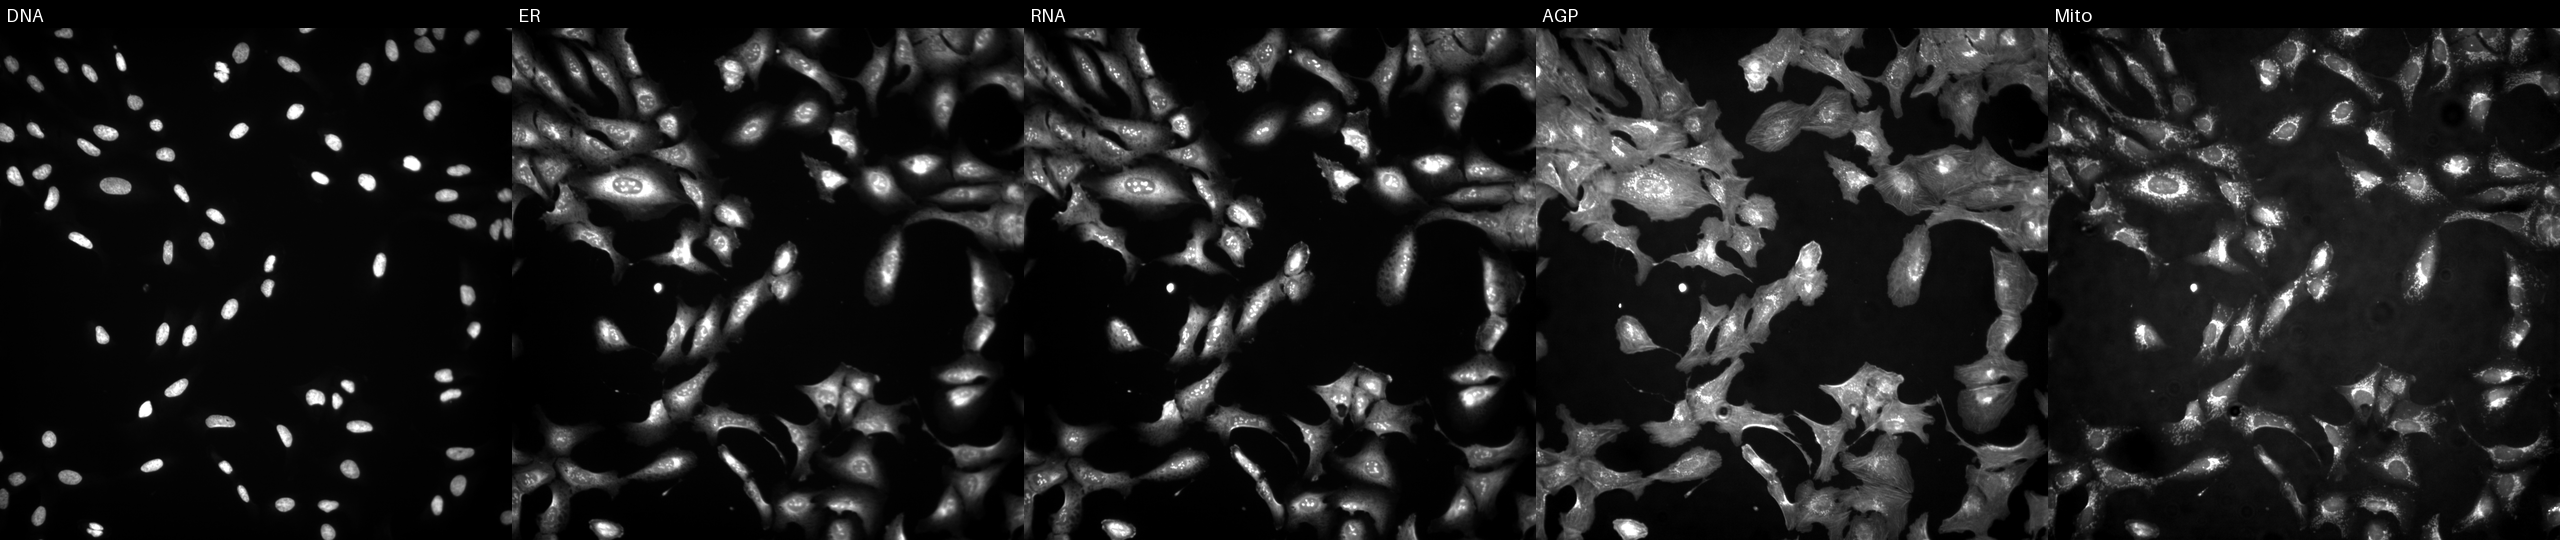
From left to right: DNA (nuclei); ER (endoplasmic reticulum); RNA (nucleoli and cytoplasmic RNA); AGP (actin cytoskeleton, Golgi, and plasma membrane); Mito (mitochondria). U2OS osteosarcoma cells with RBM4 overexpressed (ORF) (JUMP id JCP2022_910339). Cell Painting assay, JUMP-CP dataset.